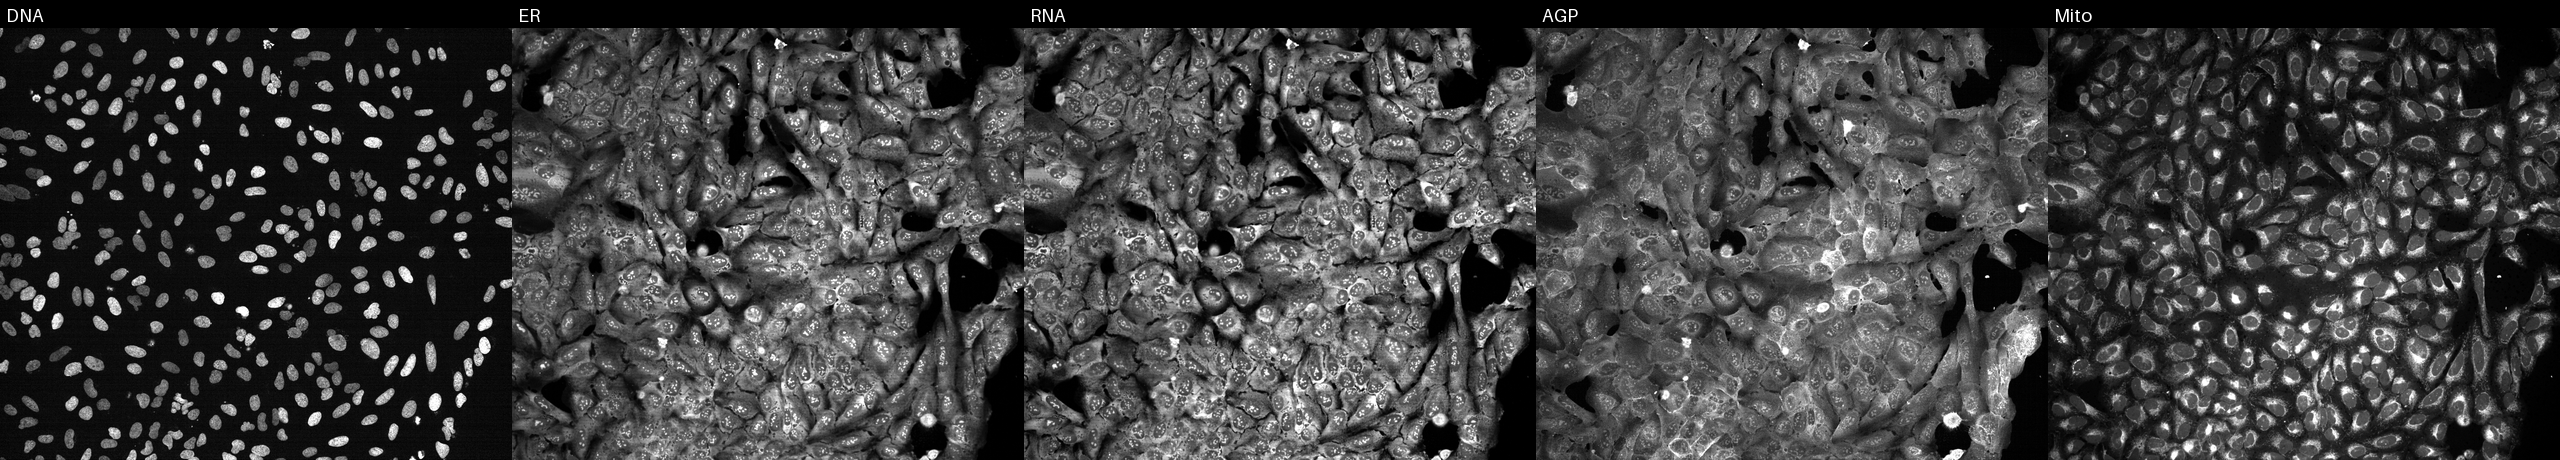
U2OS cells, Cell Painting assay, following CRISPR knockout of POLR2K (JUMP id JCP2022_805352). Panels show, left to right, Hoechst 33342, concanavalin A, SYTO 14, phalloidin and WGA, MitoTracker. Each panel is percentile-stretched 16-bit fluorescence.